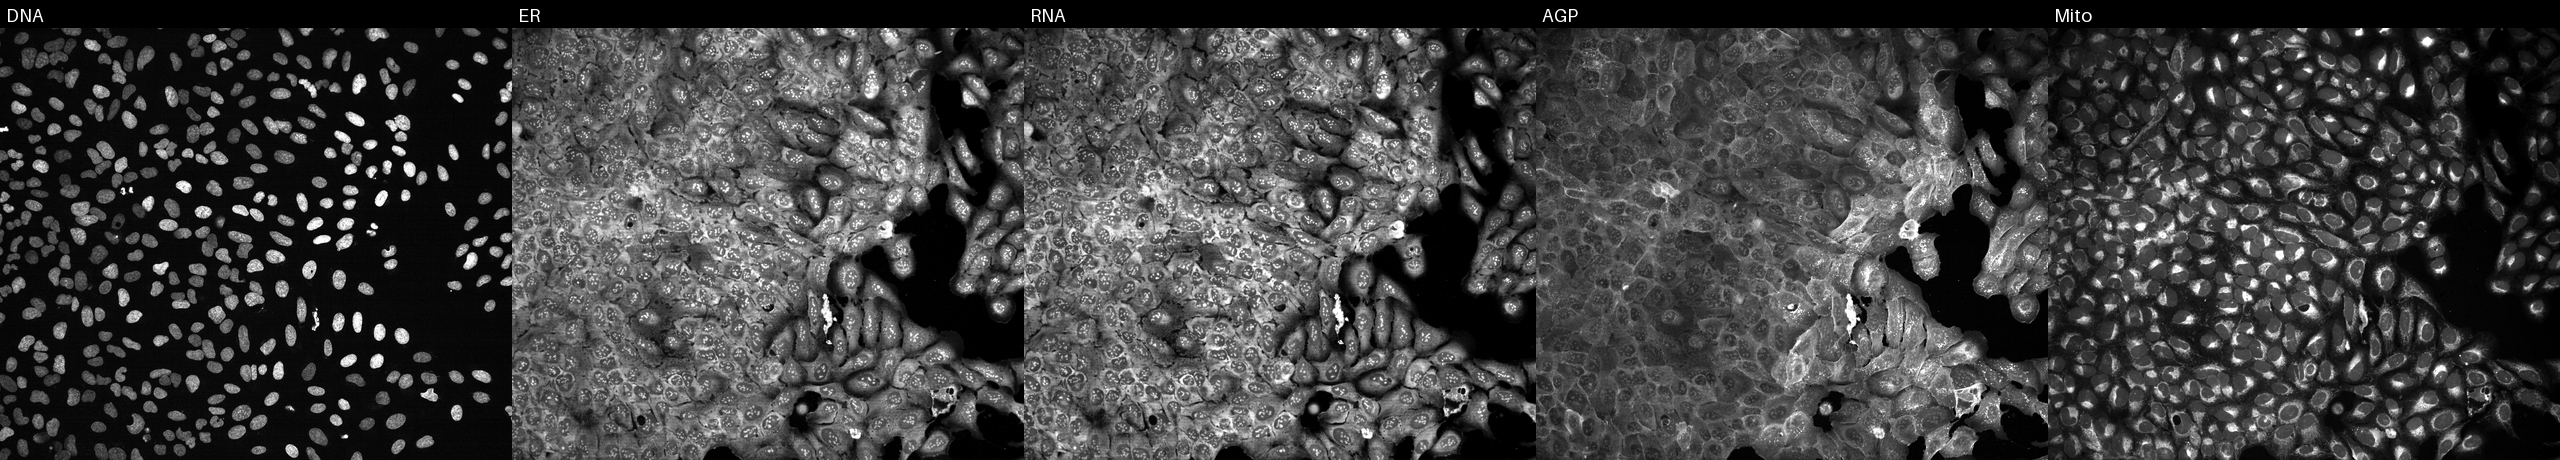
This image strip shows the five Cell Painting channels for a single field of U2OS cells with PSMA7 knocked out by CRISPR. Panels show, left to right, DNA, ER, RNA, AGP, and Mito.